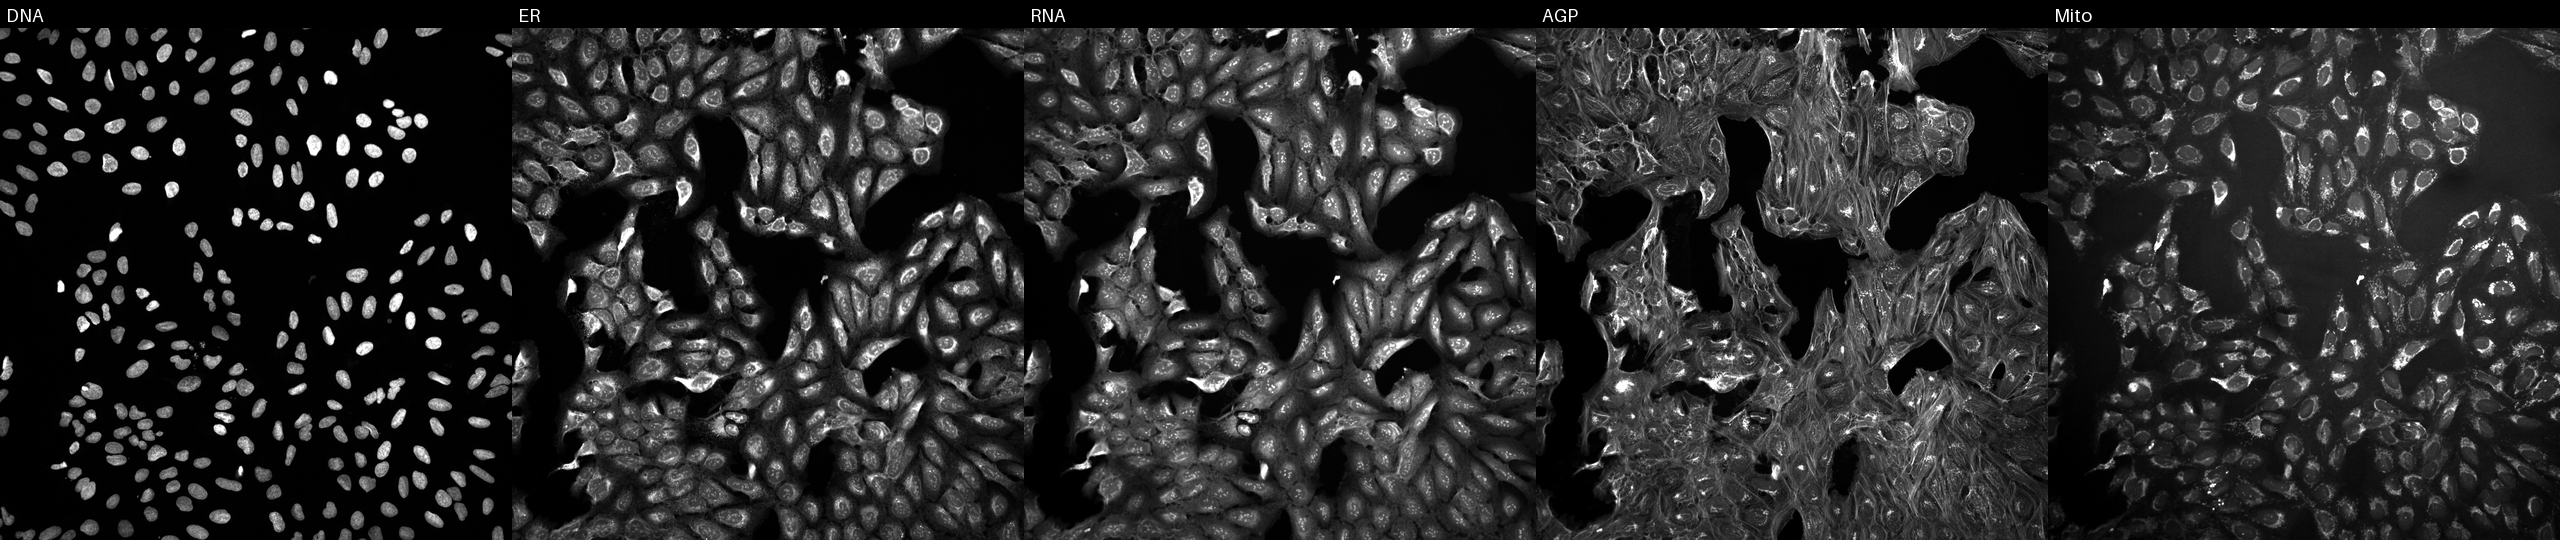
High-content fluorescence microscopy (Cell Painting). Cell line: U2OS. Perturbation: treated with a small-molecule compound (InChIKey IHIDVFKTRPRLMP-UHFFFAOYSA-N) (JUMP id JCP2022_035065). The five panels, left to right, show Hoechst 33342, concanavalin A, SYTO 14, phalloidin and WGA, MitoTracker.